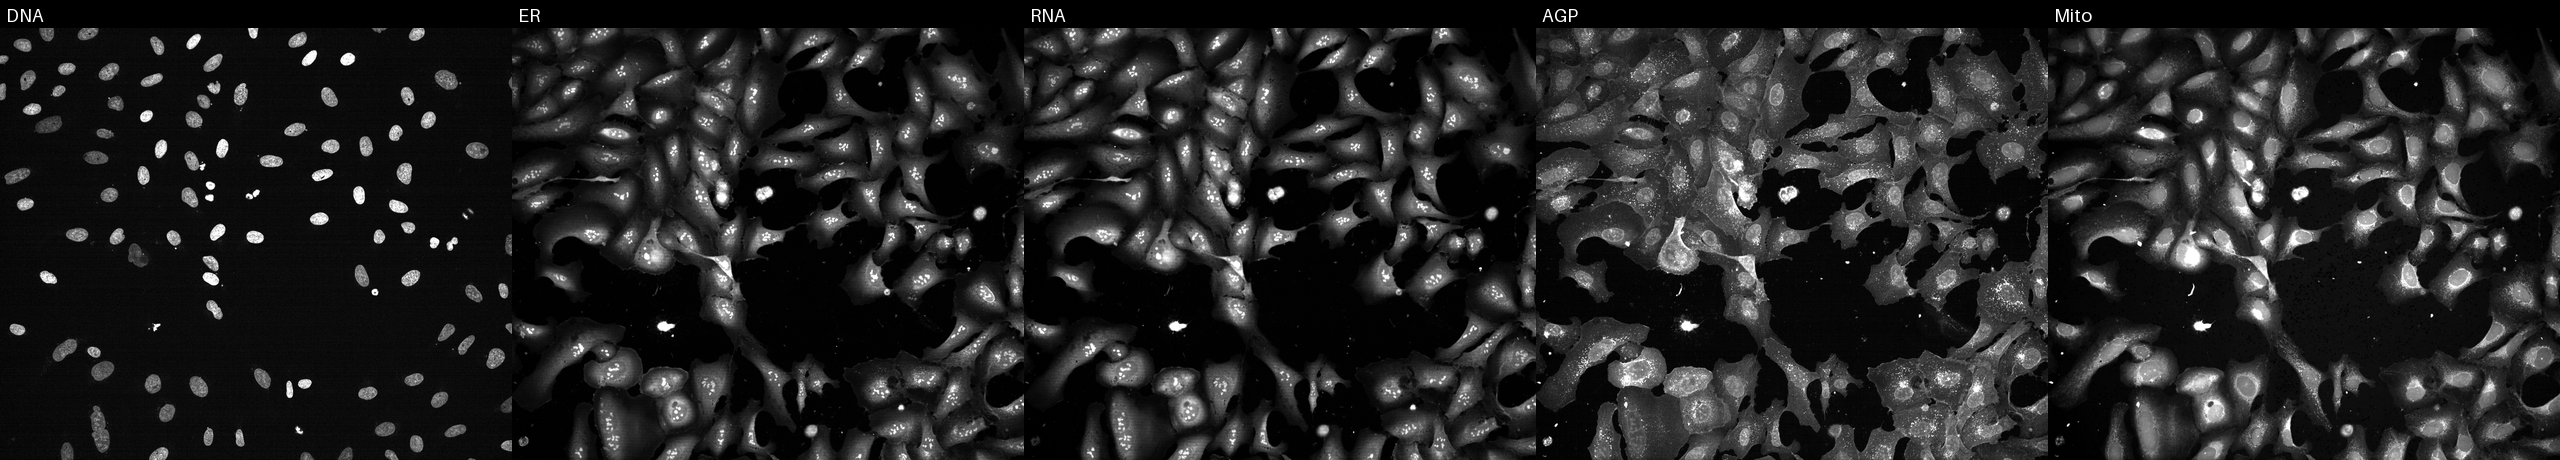
JUMP Cell Painting — CRISPR plate. U2OS cells following CRISPR knockout of CMAS. Channels (left→right): Hoechst 33342, concanavalin A, SYTO 14, phalloidin and WGA, MitoTracker.